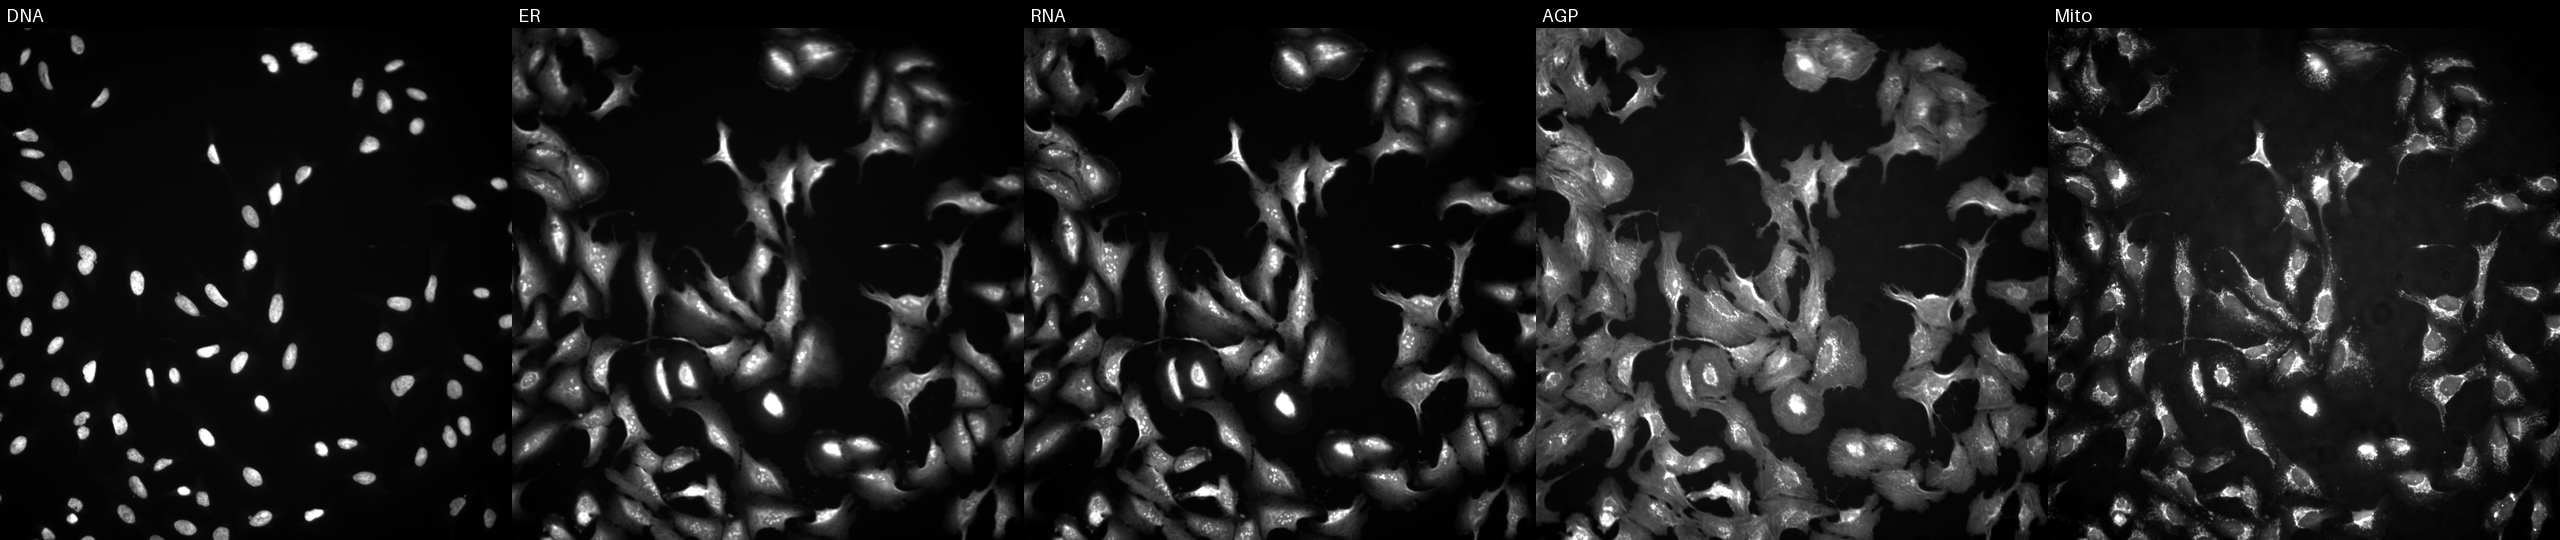
High-content fluorescence microscopy (Cell Painting). Cell line: U2OS. Perturbation: overexpressing TCEANC2 via ORF transduction (JUMP id JCP2022_904521). From left to right: DNA (nuclei); ER (endoplasmic reticulum); RNA (nucleoli and cytoplasmic RNA); AGP (actin cytoskeleton, Golgi, and plasma membrane); Mito (mitochondria).